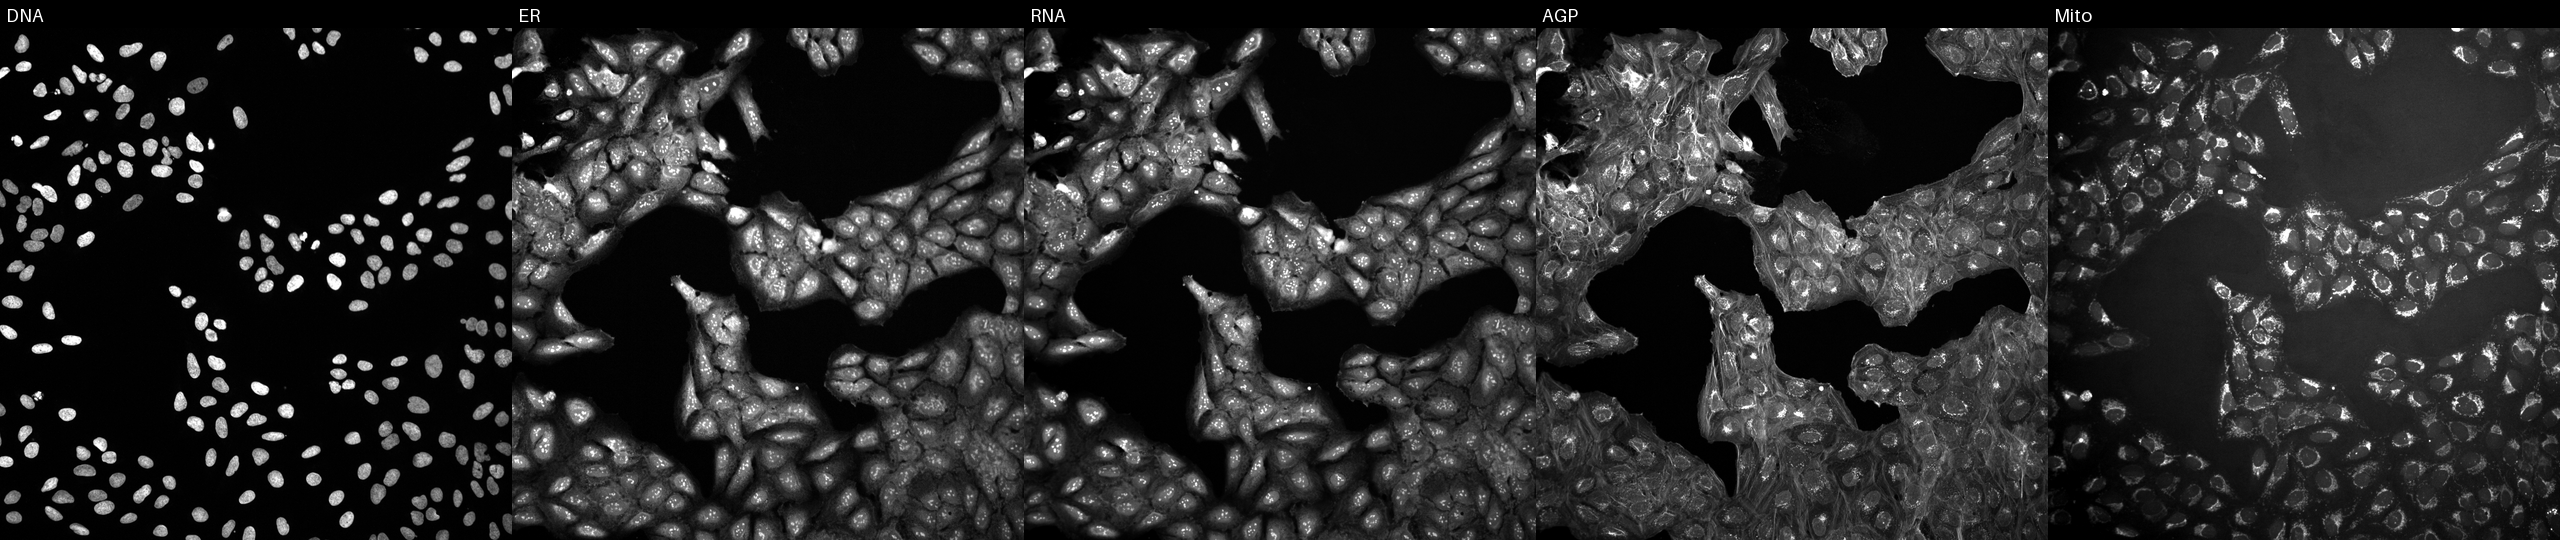
U2OS cells, Cell Painting assay, in an empty control well (no perturbation) (JUMP id JCP2022_999999). From left to right: DNA, ER, RNA, AGP, and Mito. Each panel is percentile-stretched 16-bit fluorescence.